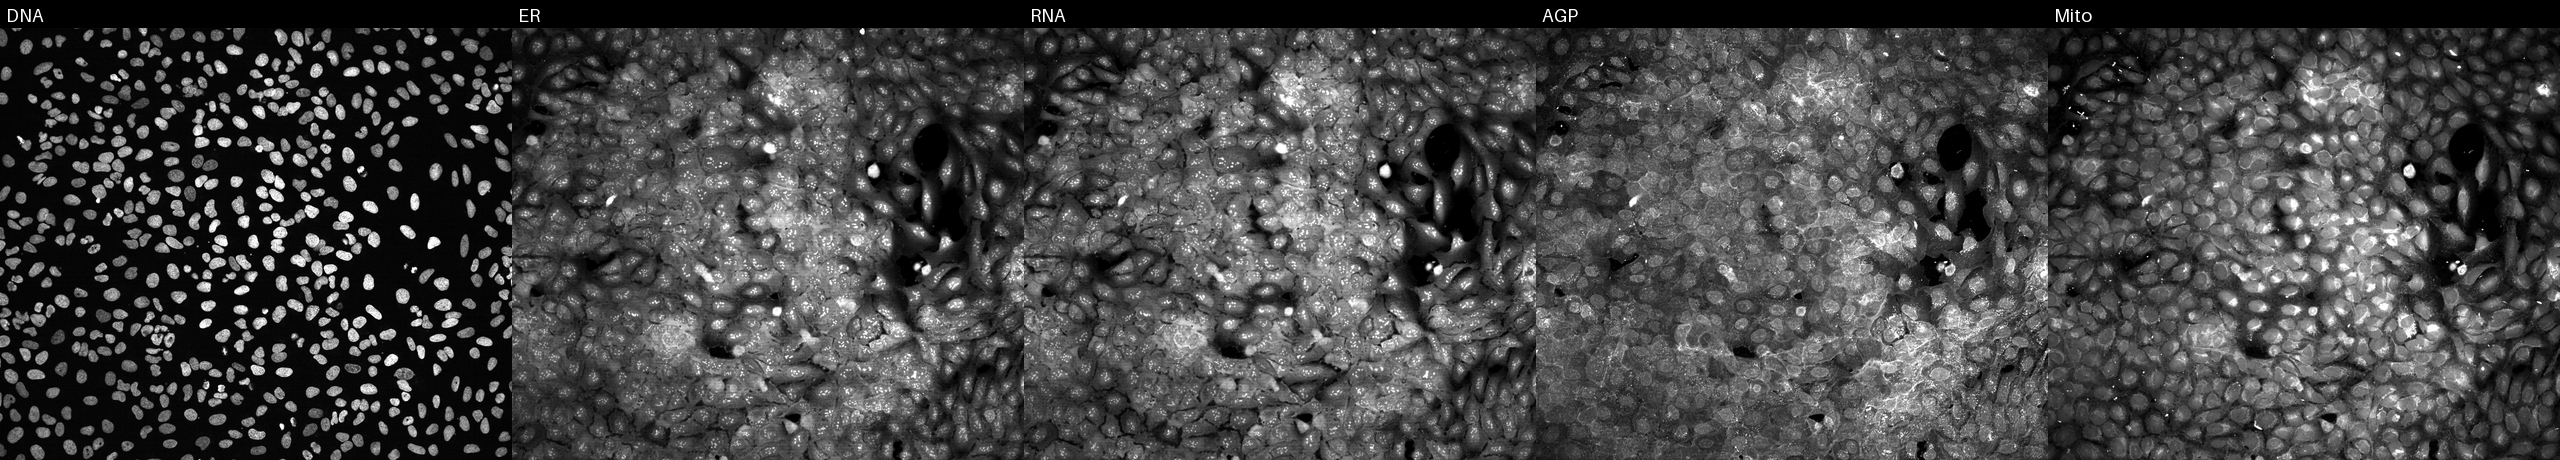
U2OS cells, Cell Painting assay, treated with DMSO vehicle only (negative control) (JUMP id JCP2022_033924). Channels (left→right): Hoechst 33342, concanavalin A, SYTO 14, phalloidin and WGA, MitoTracker. Each panel is percentile-stretched 16-bit fluorescence. Source 13, plate CP-CC9-R1-01, well C02.